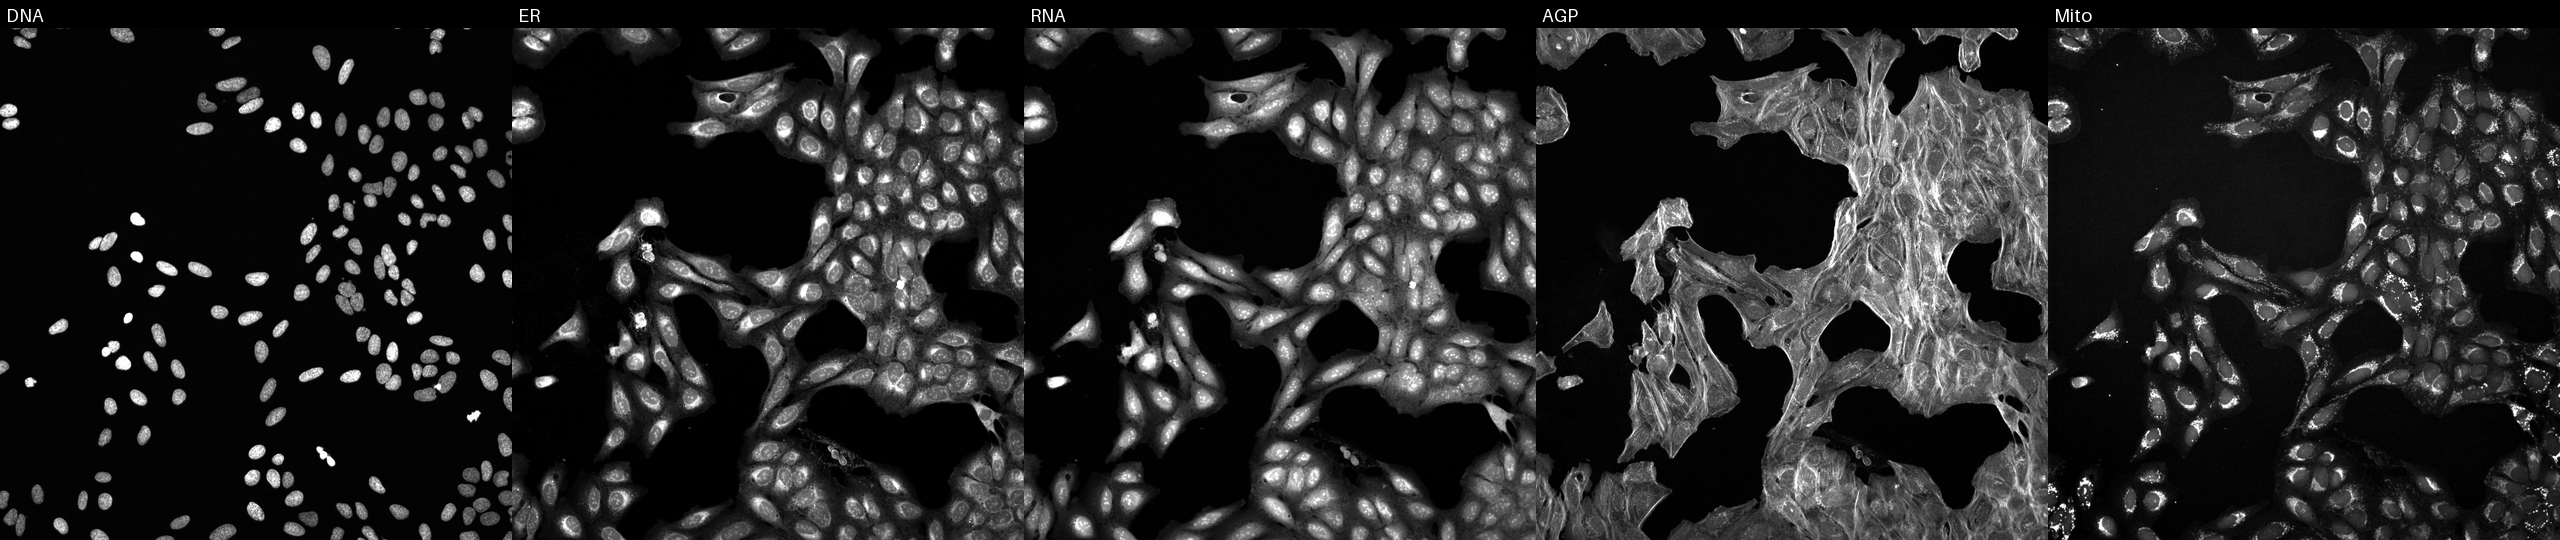
This image strip shows the five Cell Painting channels for a single field of U2OS cells exposed to a small-molecule compound (InChIKey IWGZEGFHWFNIOG-UHFFFAOYSA-N) (JUMP id JCP2022_037803). From left to right: DNA, ER, RNA, AGP, and Mito.